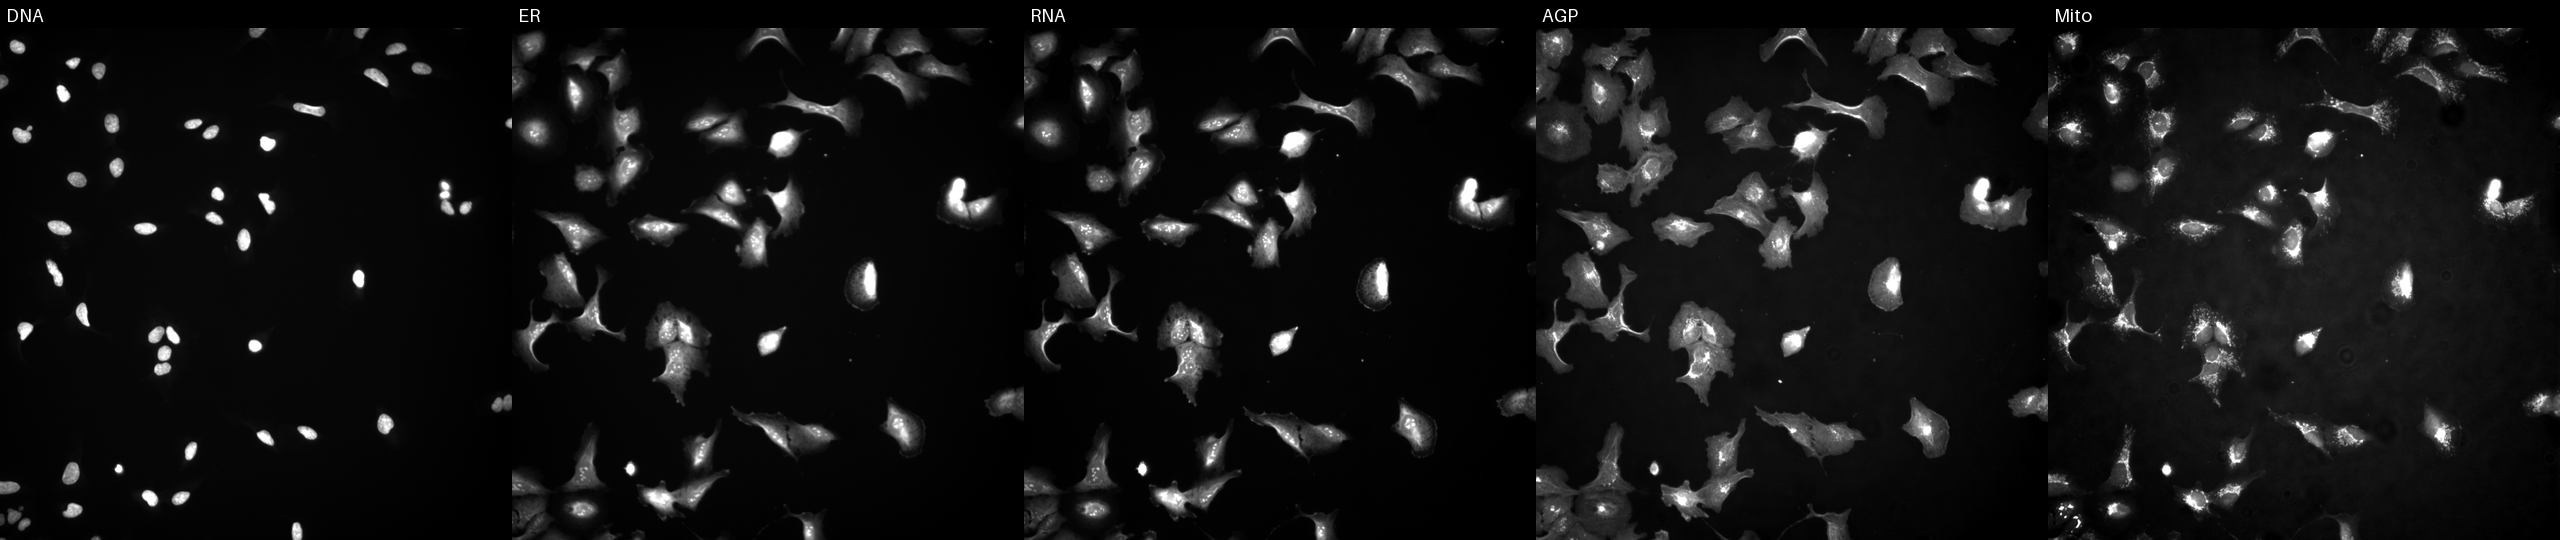
This image strip shows the five Cell Painting channels for a single field of U2OS cells overexpressing CTBP1 via ORF transduction. Panels show, left to right, Hoechst 33342, concanavalin A, SYTO 14, phalloidin and WGA, MitoTracker.